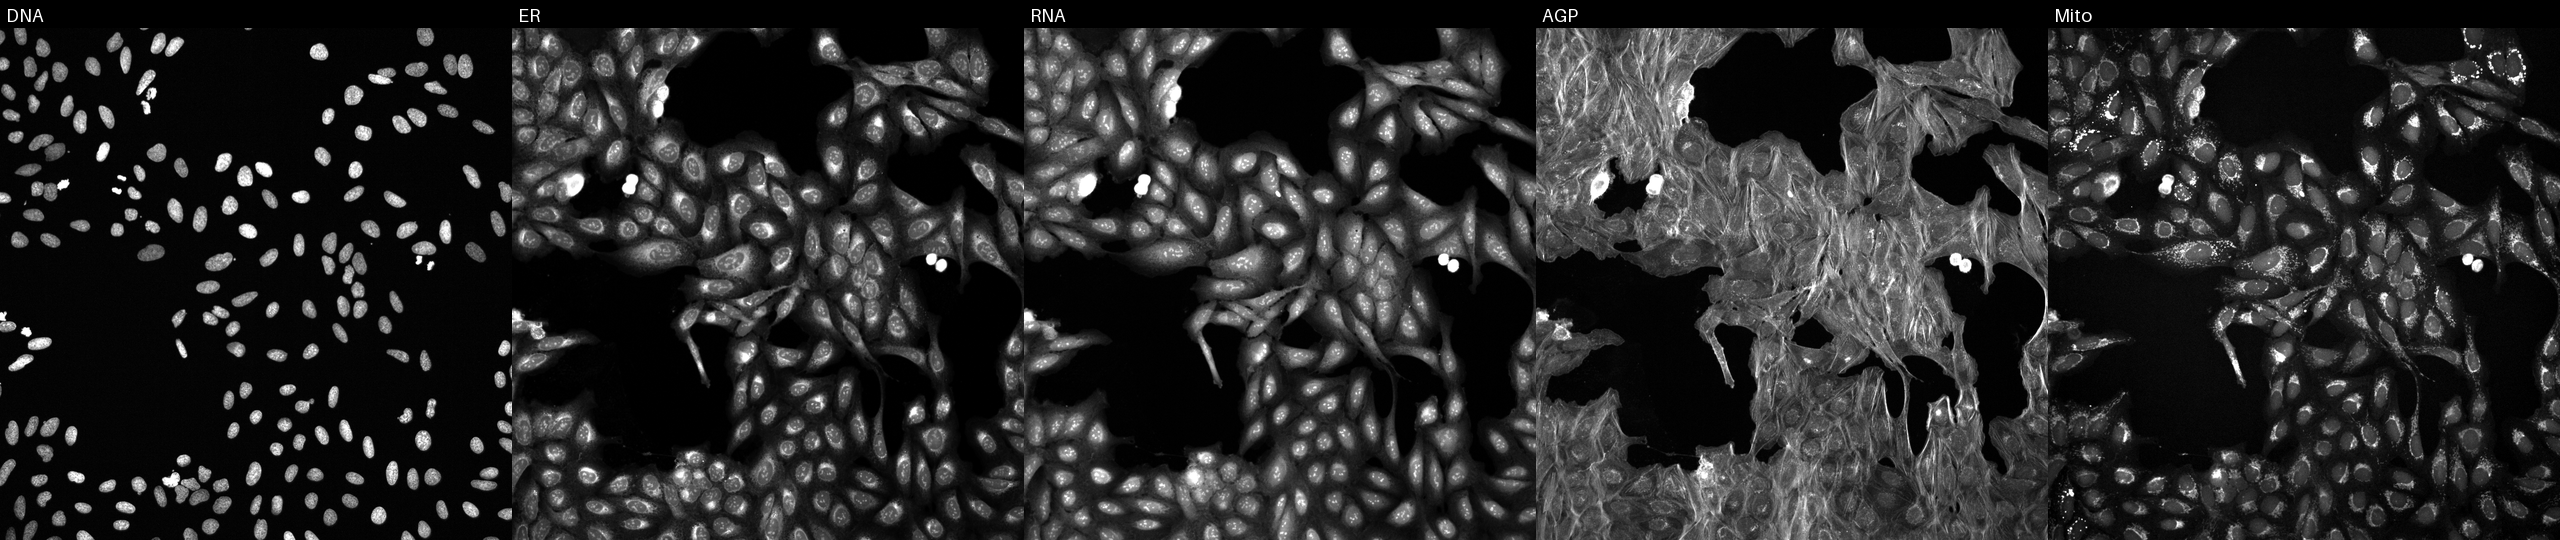
U2OS cells, Cell Painting assay, exposed to a small-molecule compound (JUMP id JCP2022_020163). The five panels, left to right, show DNA (nuclei); ER (endoplasmic reticulum); RNA (nucleoli and cytoplasmic RNA); AGP (actin cytoskeleton, Golgi, and plasma membrane); Mito (mitochondria). Each panel is percentile-stretched 16-bit fluorescence.